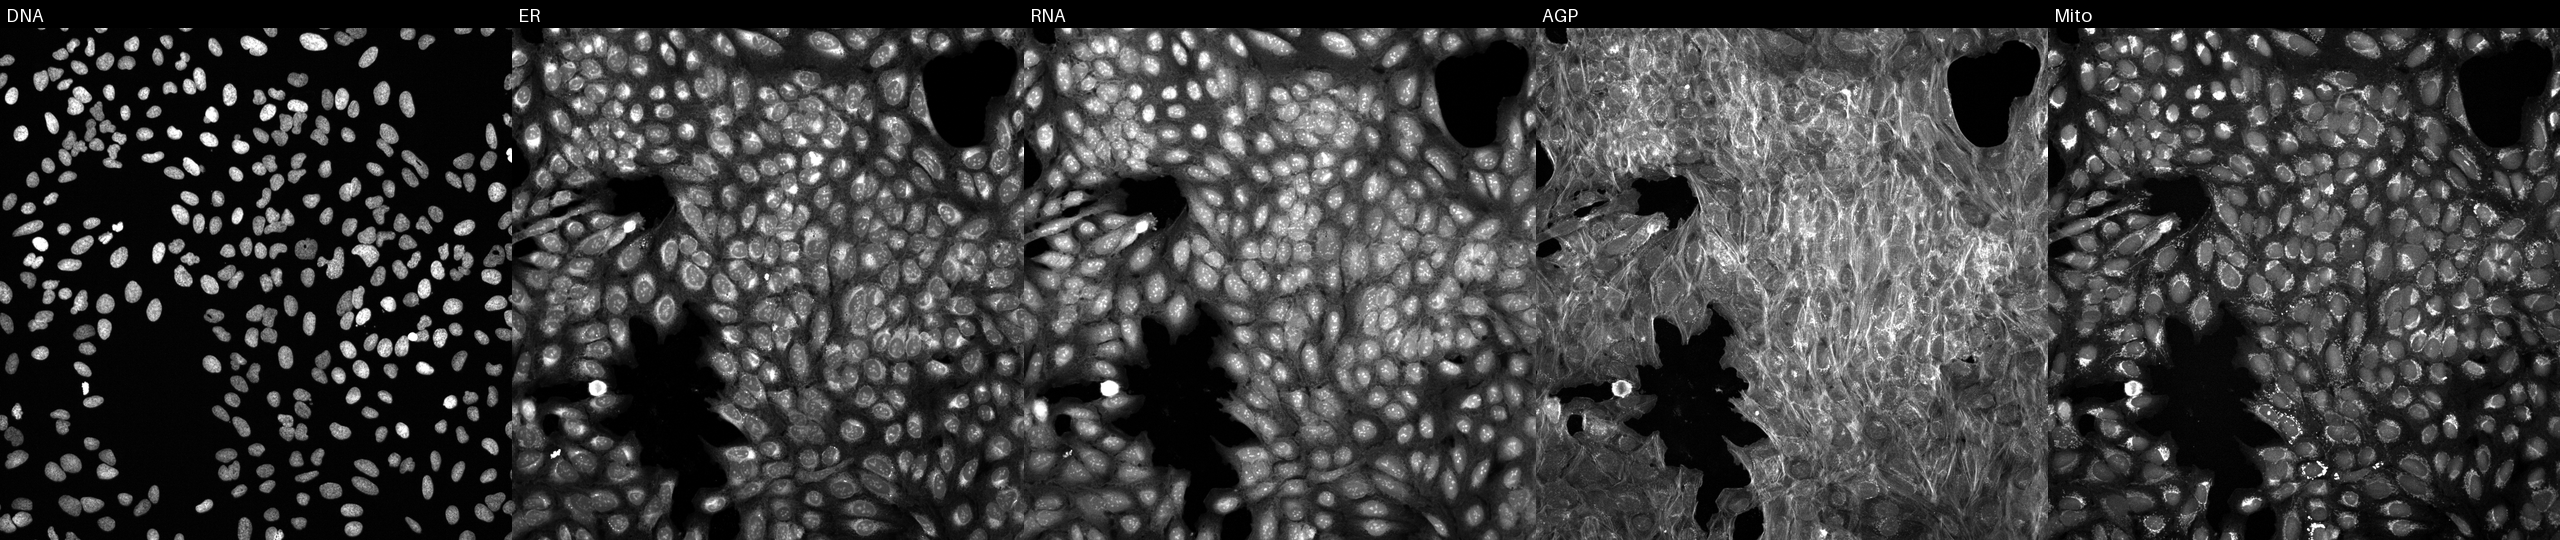
High-content fluorescence microscopy (Cell Painting). Cell line: U2OS. Perturbation: treated with a small-molecule compound (InChIKey LLIFMNUXGDHTRO-UHFFFAOYSA-N) [SMILES: Cc1noc(-c2ccc(CSCCC(=O)O)cc2)c1NC(=O)OC(C)c1ccccc1Cl] (JUMP id JCP2022_050162). Panels show, left to right, DNA, ER, RNA, AGP, and Mito.